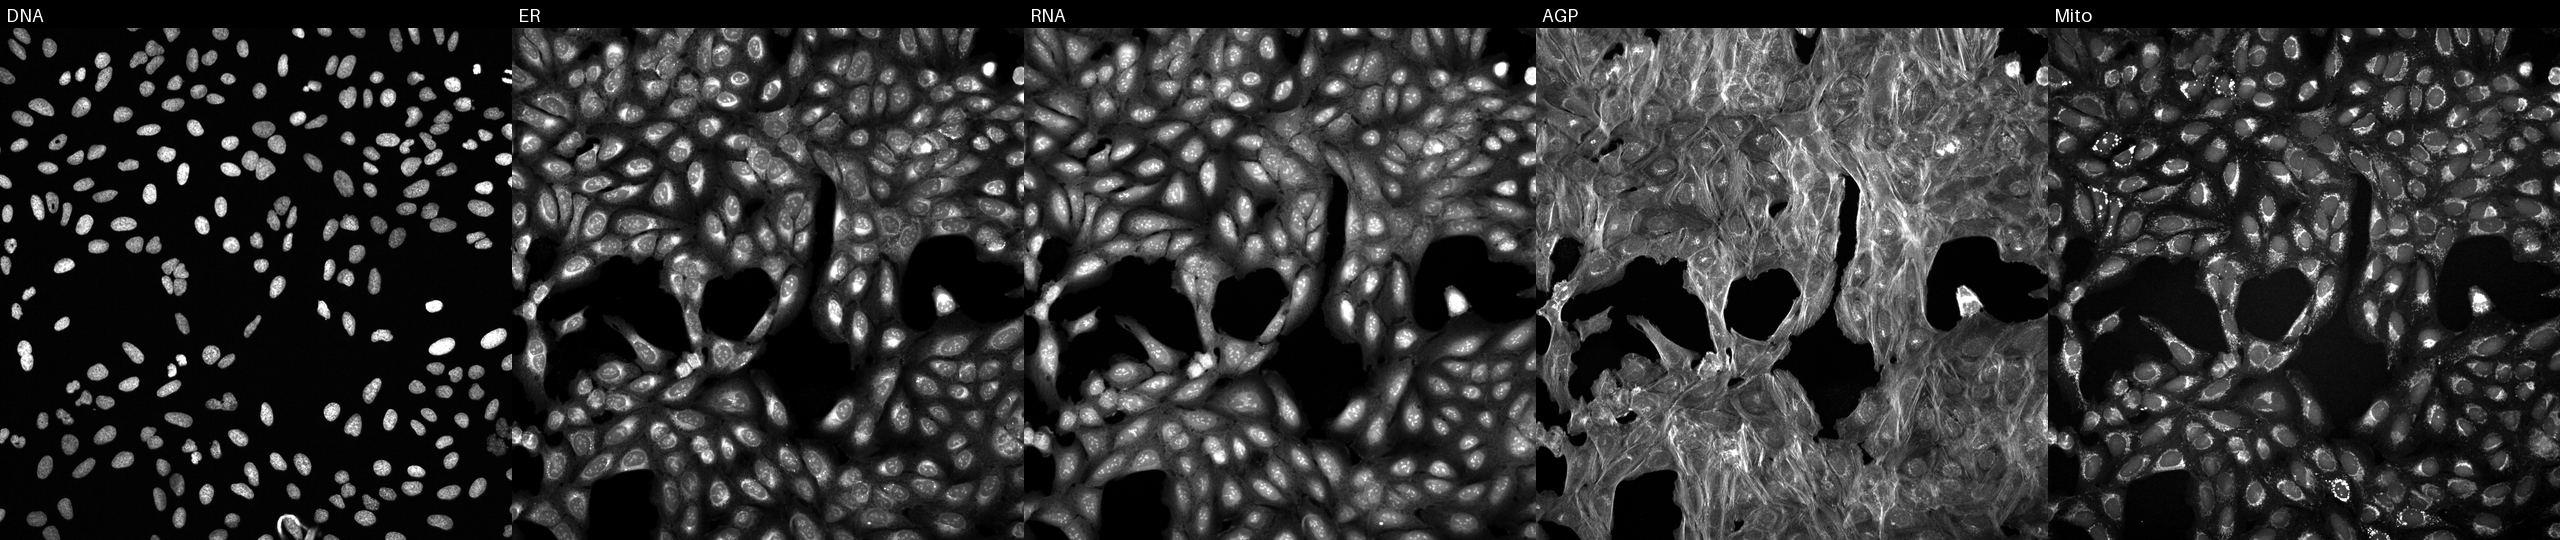
JUMP Cell Painting — TARGET2 plate. U2OS cells treated with DMSO vehicle only (negative control) (JUMP id JCP2022_033924). From left to right: DNA, ER, RNA, AGP, and Mito.